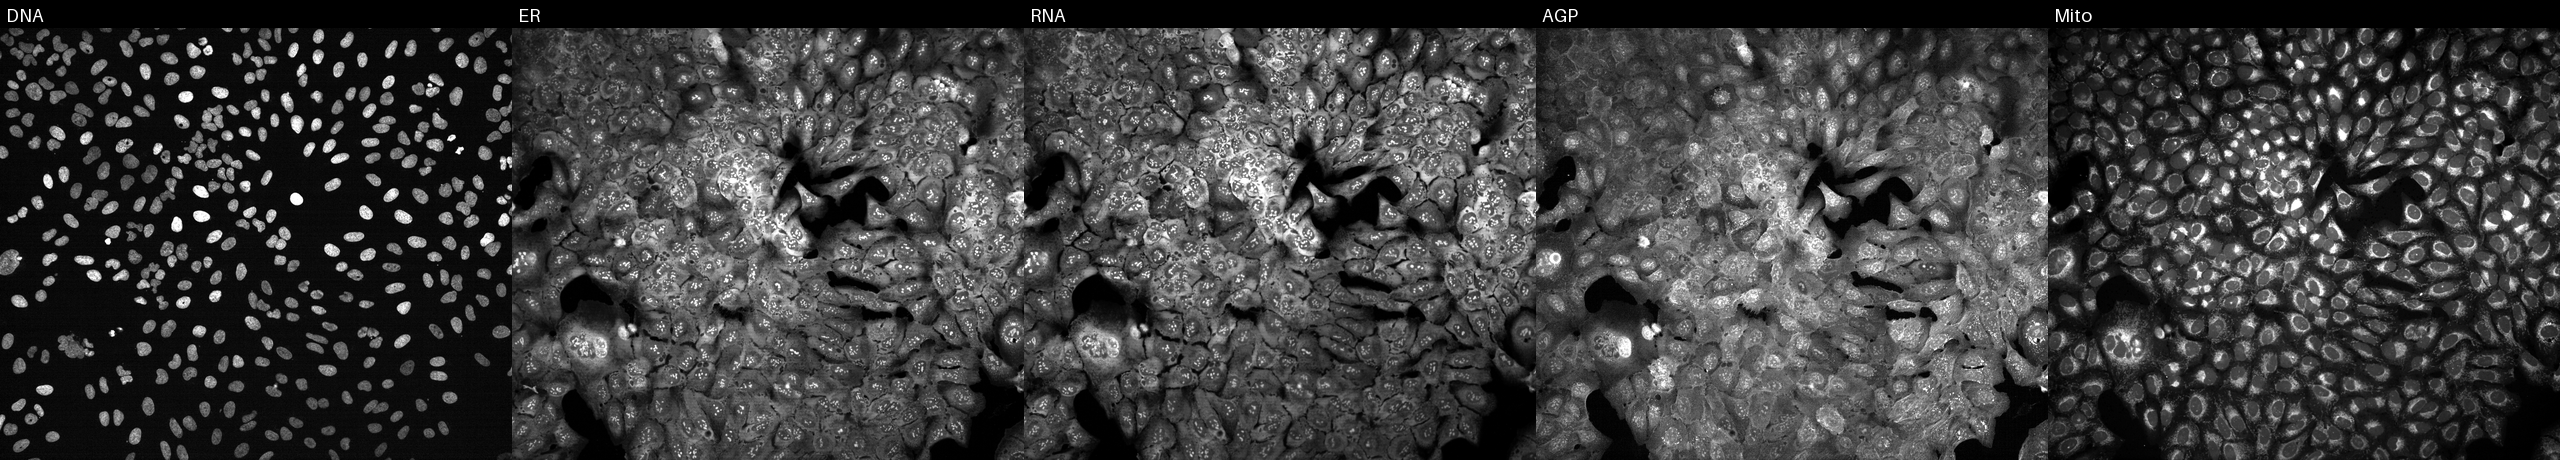
JUMP Cell Painting — CRISPR plate. U2OS cells following CRISPR knockout of IGF2. From left to right: DNA, ER, RNA, AGP, and Mito. Source 13, plate CP-CC9-R4-04, well O14.